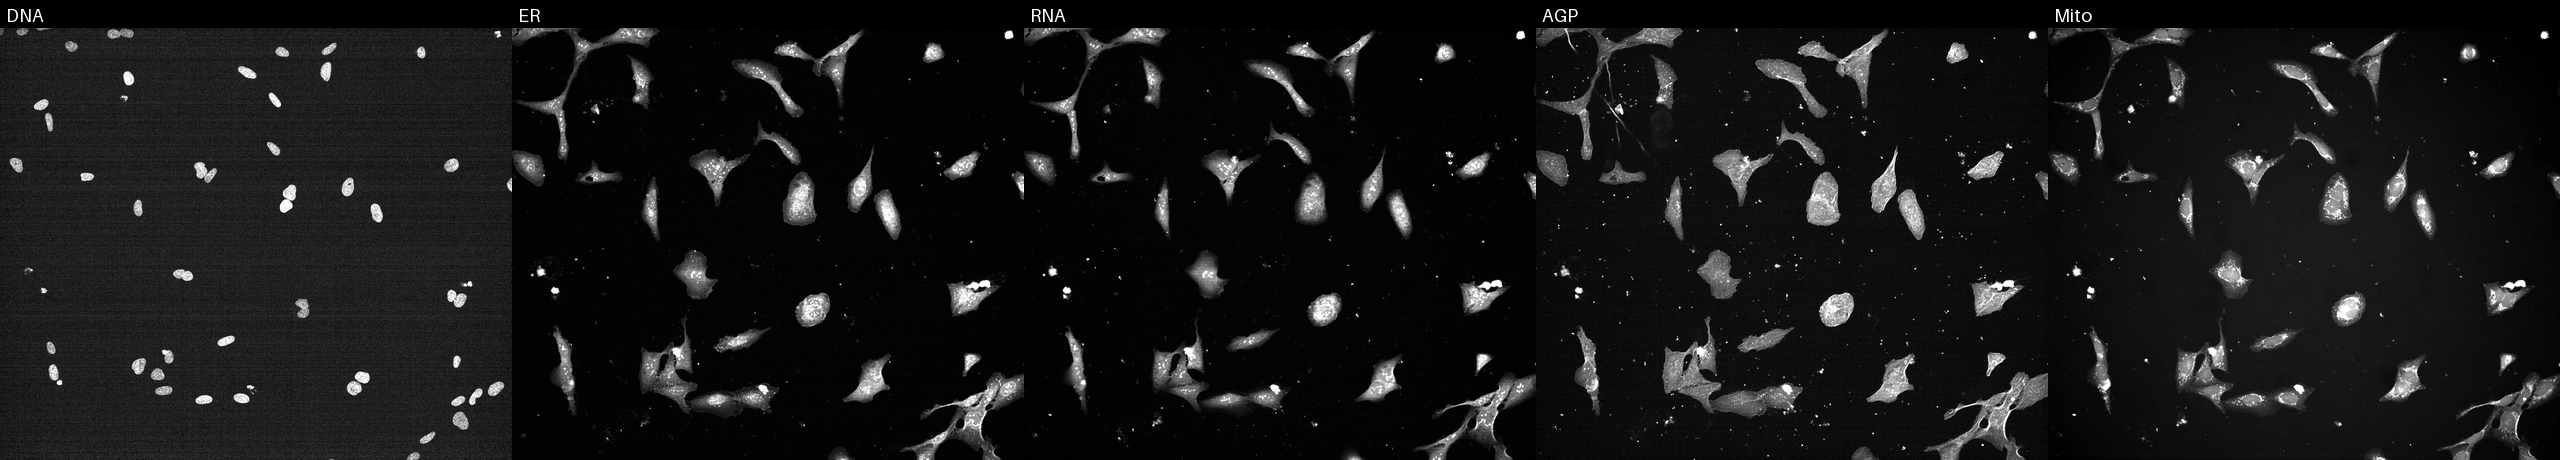
Five-channel Cell Painting image of U2OS cells perturbed with a small-molecule compound (InChIKey YPHMISFOHDHNIV-UHFFFAOYSA-N). The five panels, left to right, show DNA, ER, RNA, AGP, and Mito.